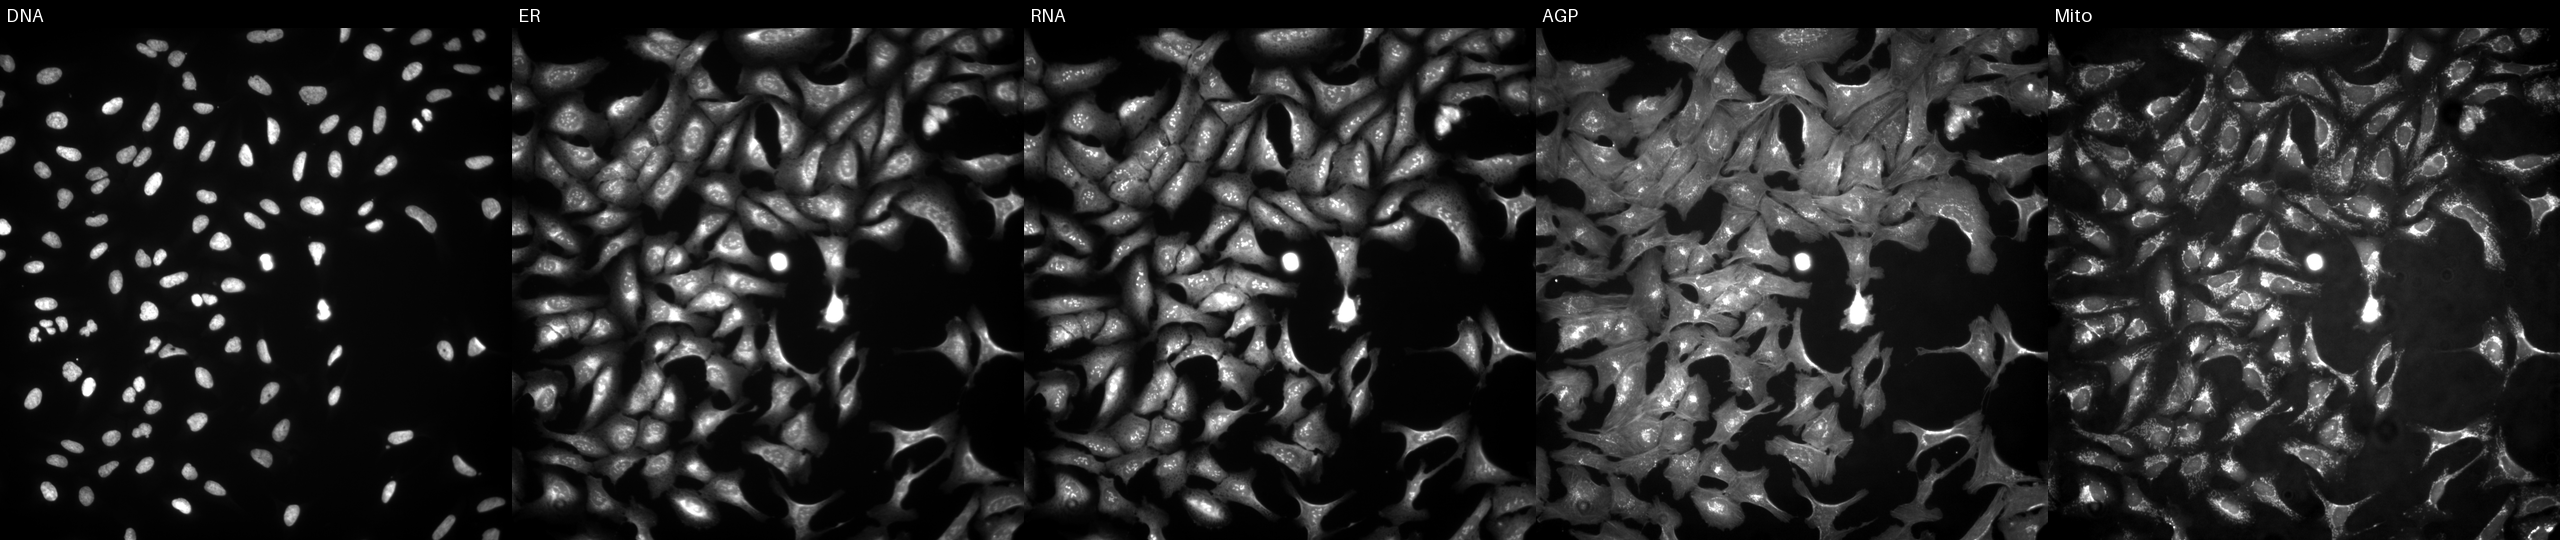
Five-channel Cell Painting image of U2OS cells with SLC35F2 overexpressed (ORF) (JUMP id JCP2022_903239). From left to right: DNA (nuclei); ER (endoplasmic reticulum); RNA (nucleoli and cytoplasmic RNA); AGP (actin cytoskeleton, Golgi, and plasma membrane); Mito (mitochondria).